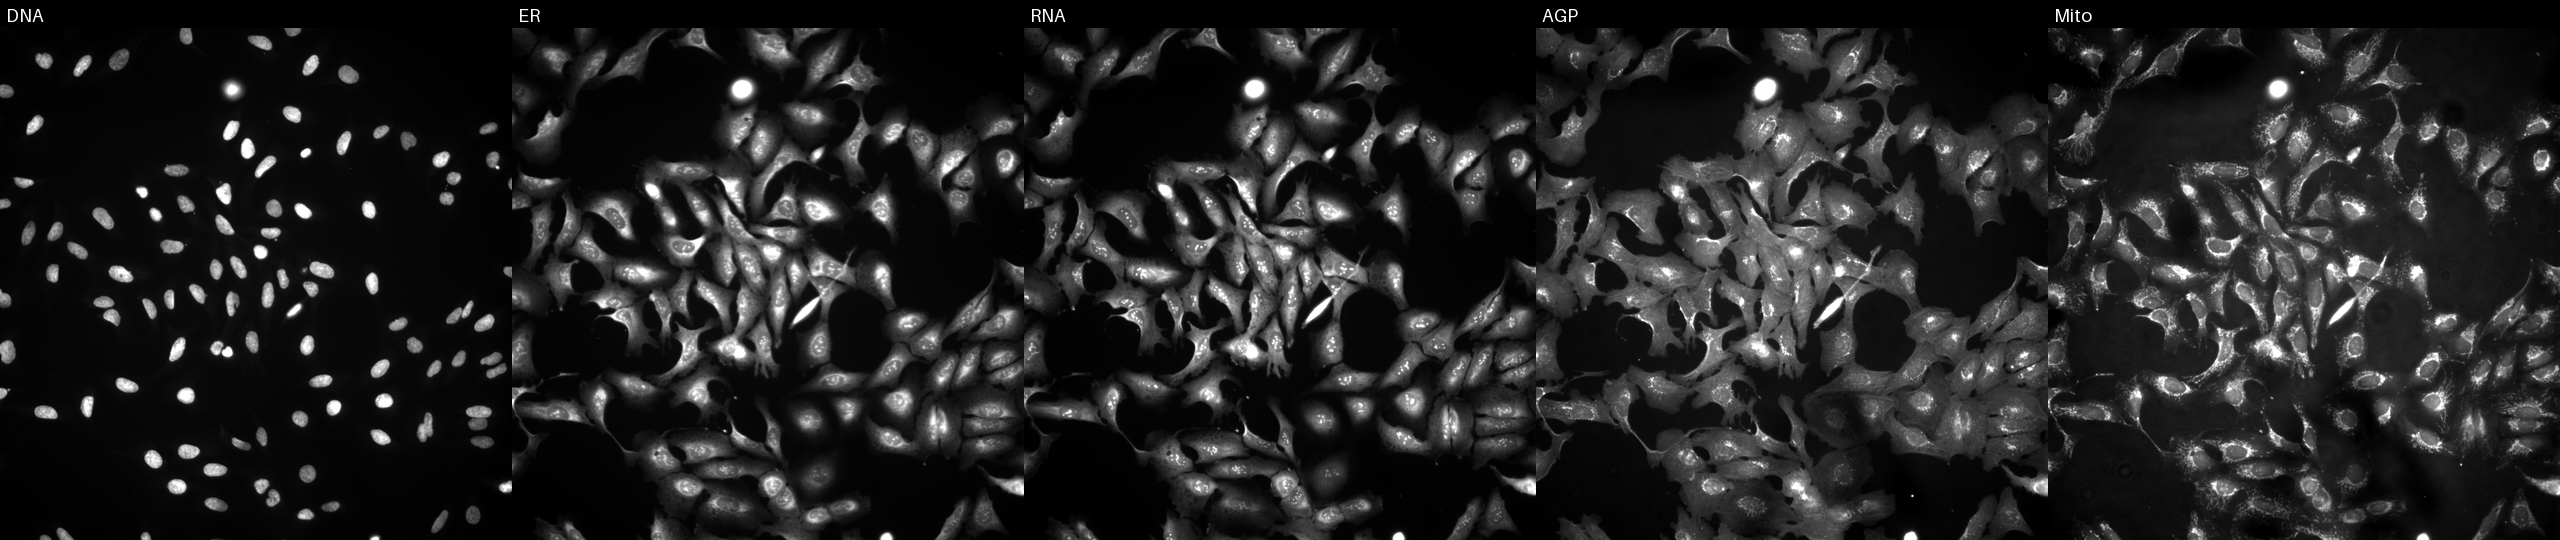
Five-channel Cell Painting image of U2OS cells with GLB1 overexpressed (ORF). The five panels, left to right, show Hoechst 33342, concanavalin A, SYTO 14, phalloidin and WGA, MitoTracker. Source 4, plate BR00121543, well I09.